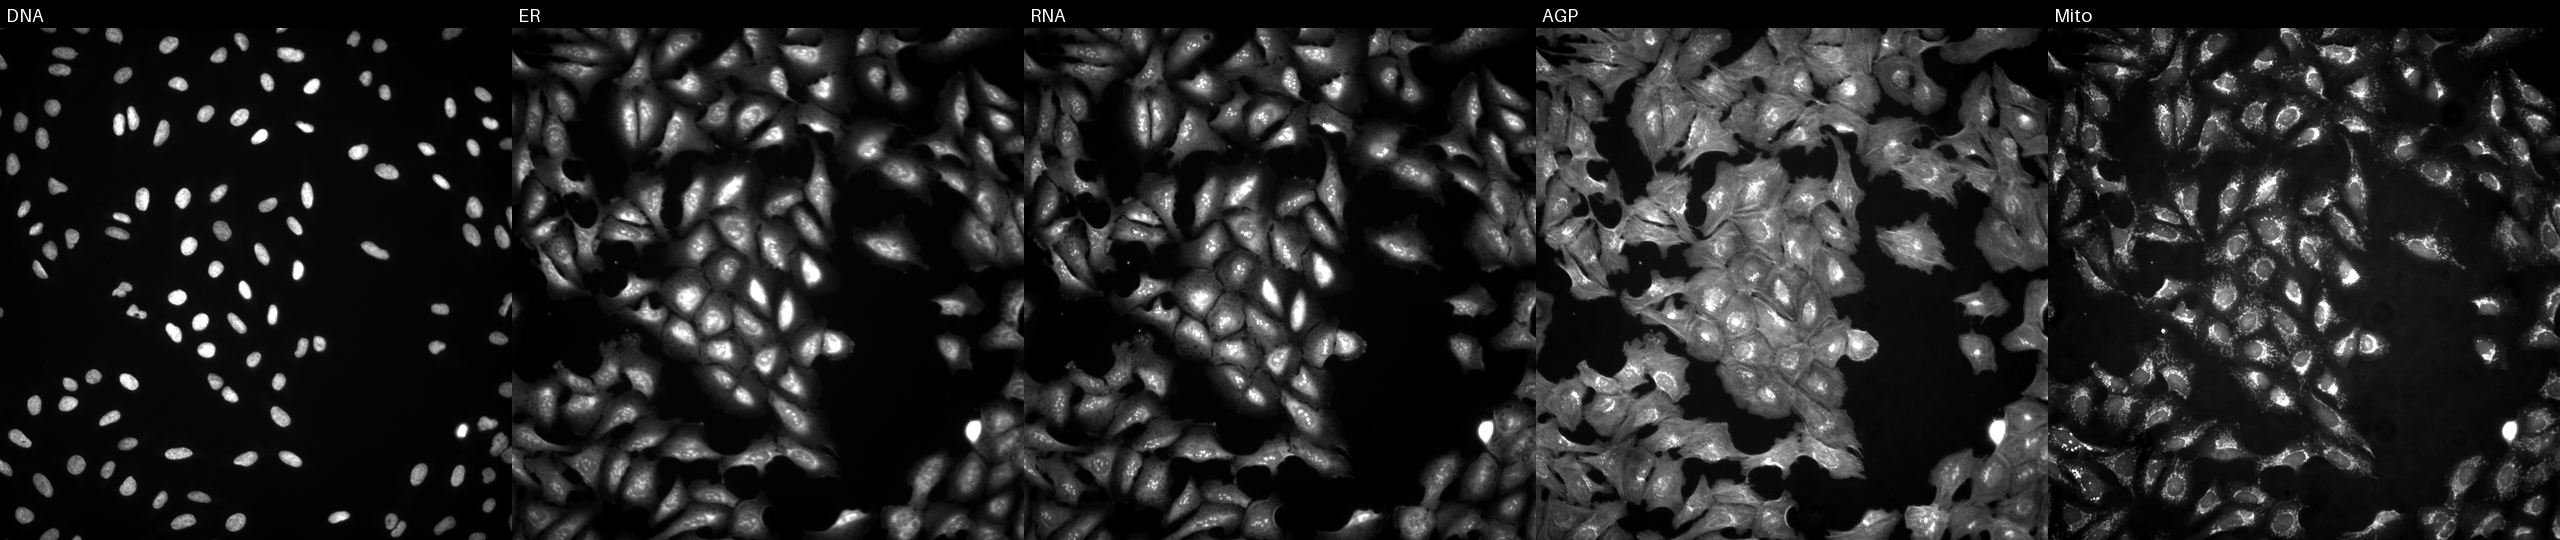
The five panels, left to right, show DNA, ER, RNA, AGP, and Mito. U2OS osteosarcoma cells expressing eGFP (ORF positive control). Cell Painting assay, JUMP-CP dataset.